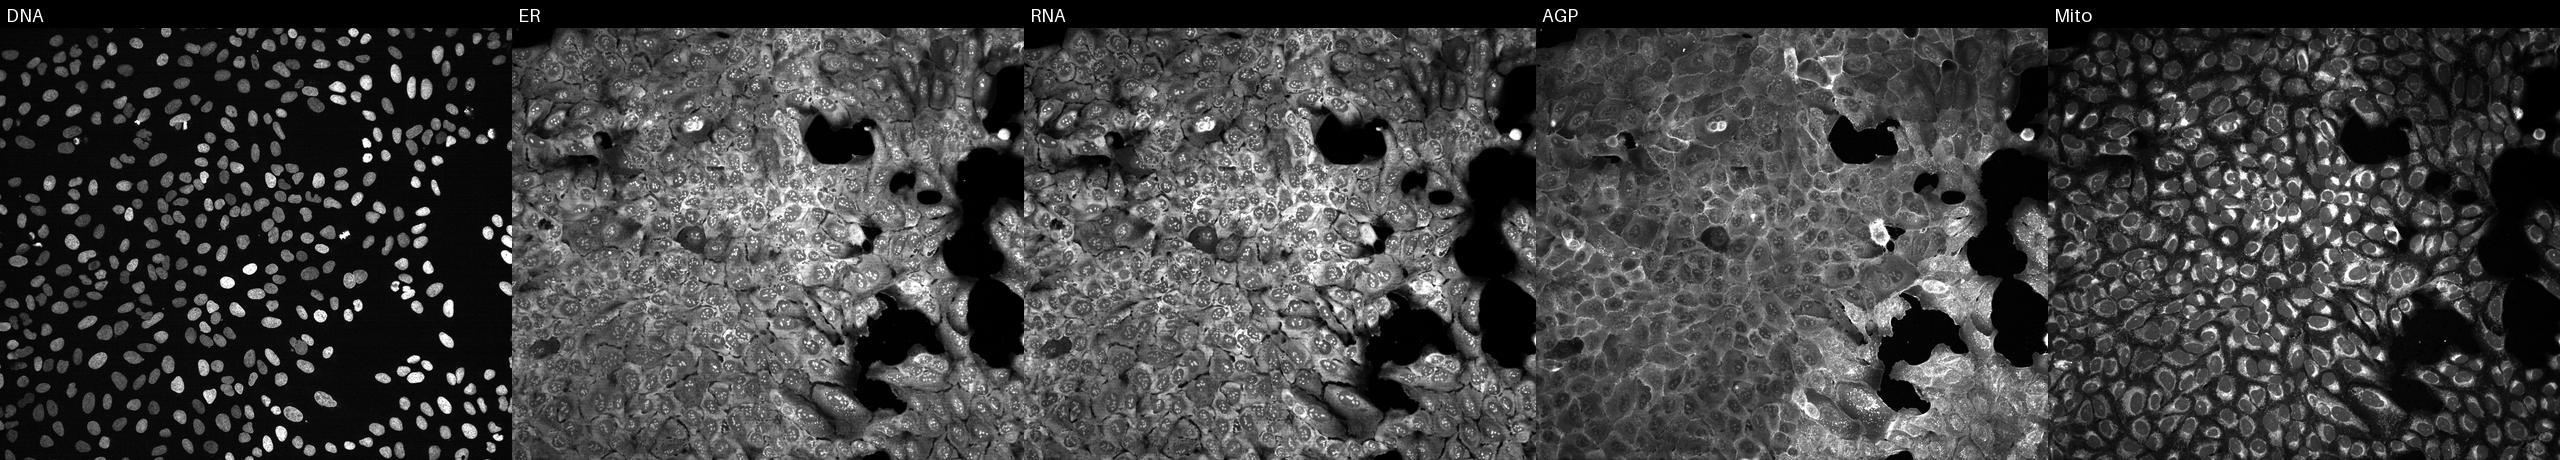
Five-channel Cell Painting image of U2OS cells treated with aloxistatin (positive-control compound). Channels (left→right): Hoechst 33342, concanavalin A, SYTO 14, phalloidin and WGA, MitoTracker.